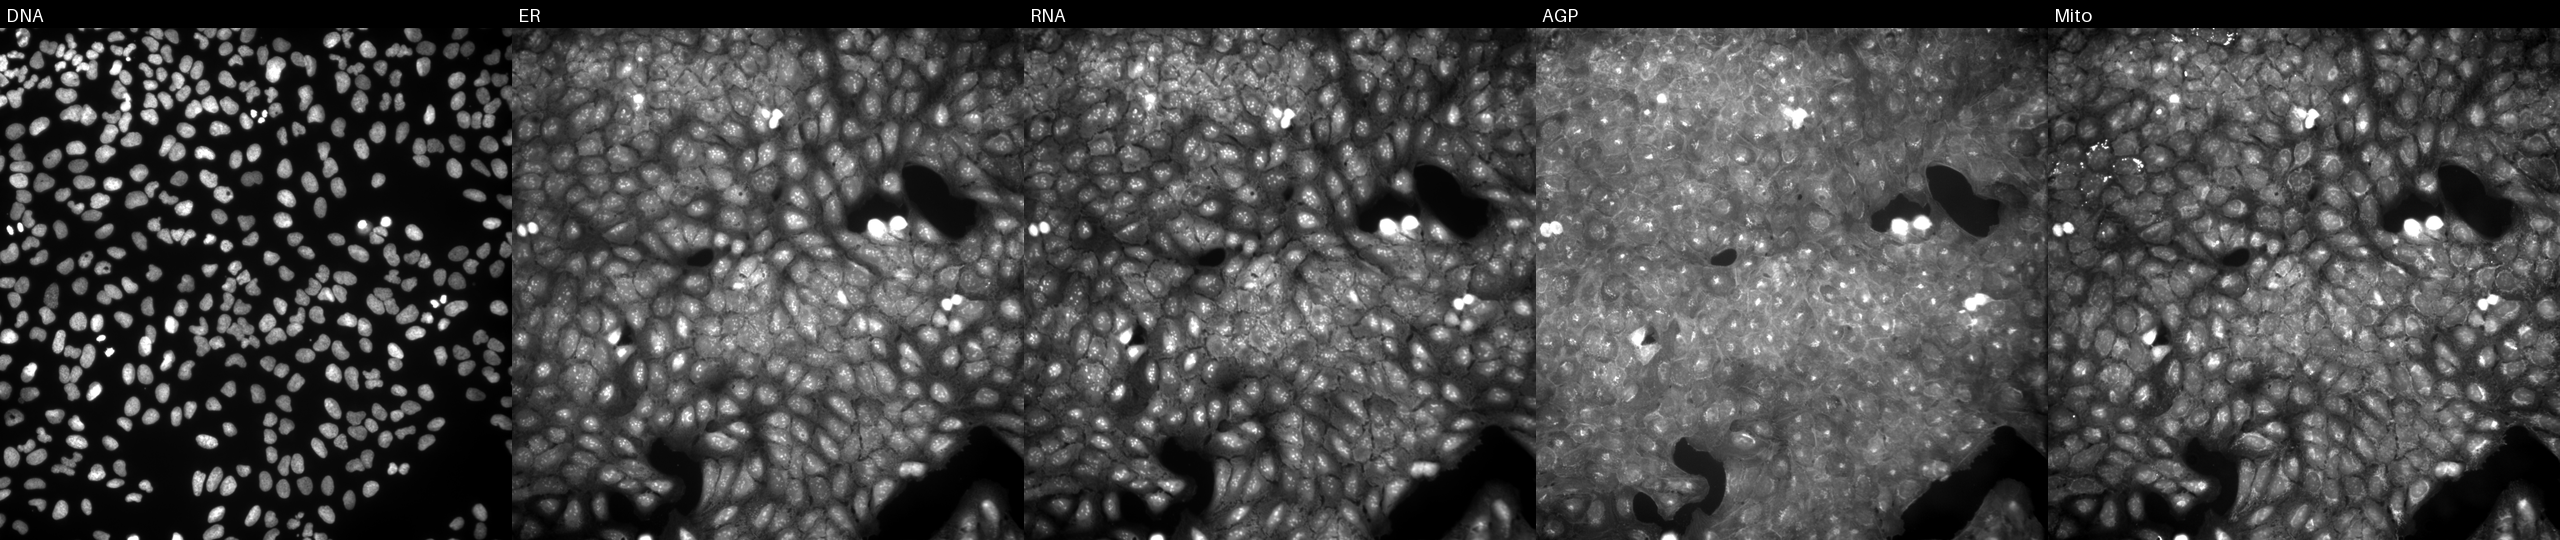
High-content fluorescence microscopy (Cell Painting). Cell line: U2OS. Perturbation: exposed to a small-molecule compound (InChIKey FOAUJYUTRFJAAF-UHFFFAOYSA-N). From left to right: DNA, ER, RNA, AGP, and Mito.